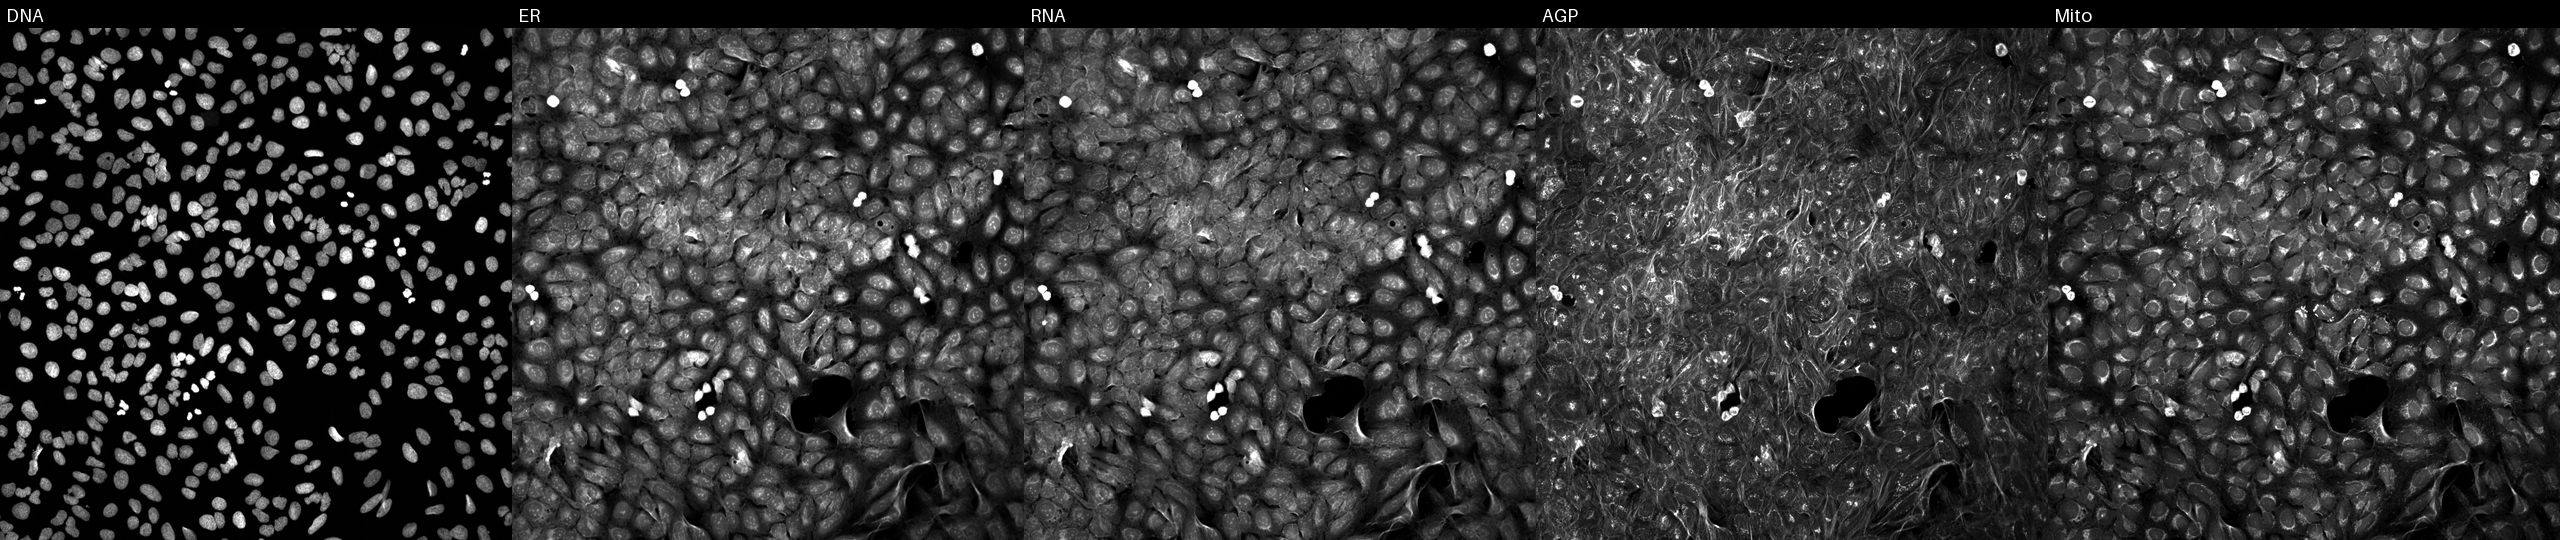
This image strip shows the five Cell Painting channels for a single field of U2OS cells treated with DMSO vehicle only (negative control). From left to right: DNA (nuclei); ER (endoplasmic reticulum); RNA (nucleoli and cytoplasmic RNA); AGP (actin cytoskeleton, Golgi, and plasma membrane); Mito (mitochondria).